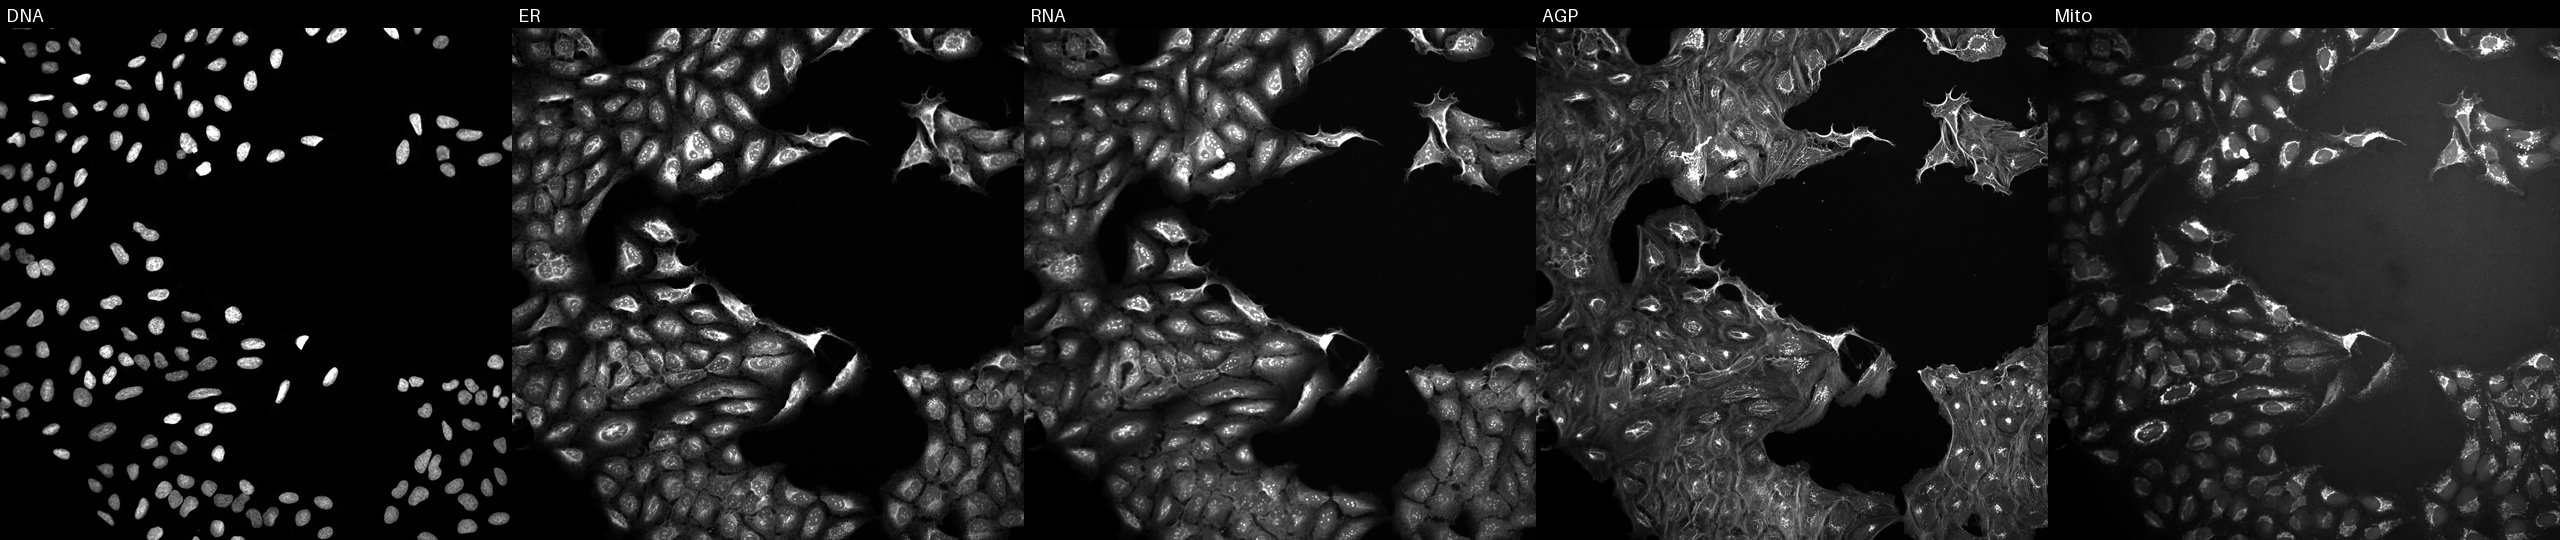
High-content fluorescence microscopy (Cell Painting). Cell line: U2OS. Perturbation: perturbed with a small-molecule compound [SMILES: COCCN1CCN(C(=O)c2cc(C(C)C)on2)C2CS(=O)(=O)CC21]. Channels (left→right): DNA (nuclei); ER (endoplasmic reticulum); RNA (nucleoli and cytoplasmic RNA); AGP (actin cytoskeleton, Golgi, and plasma membrane); Mito (mitochondria).